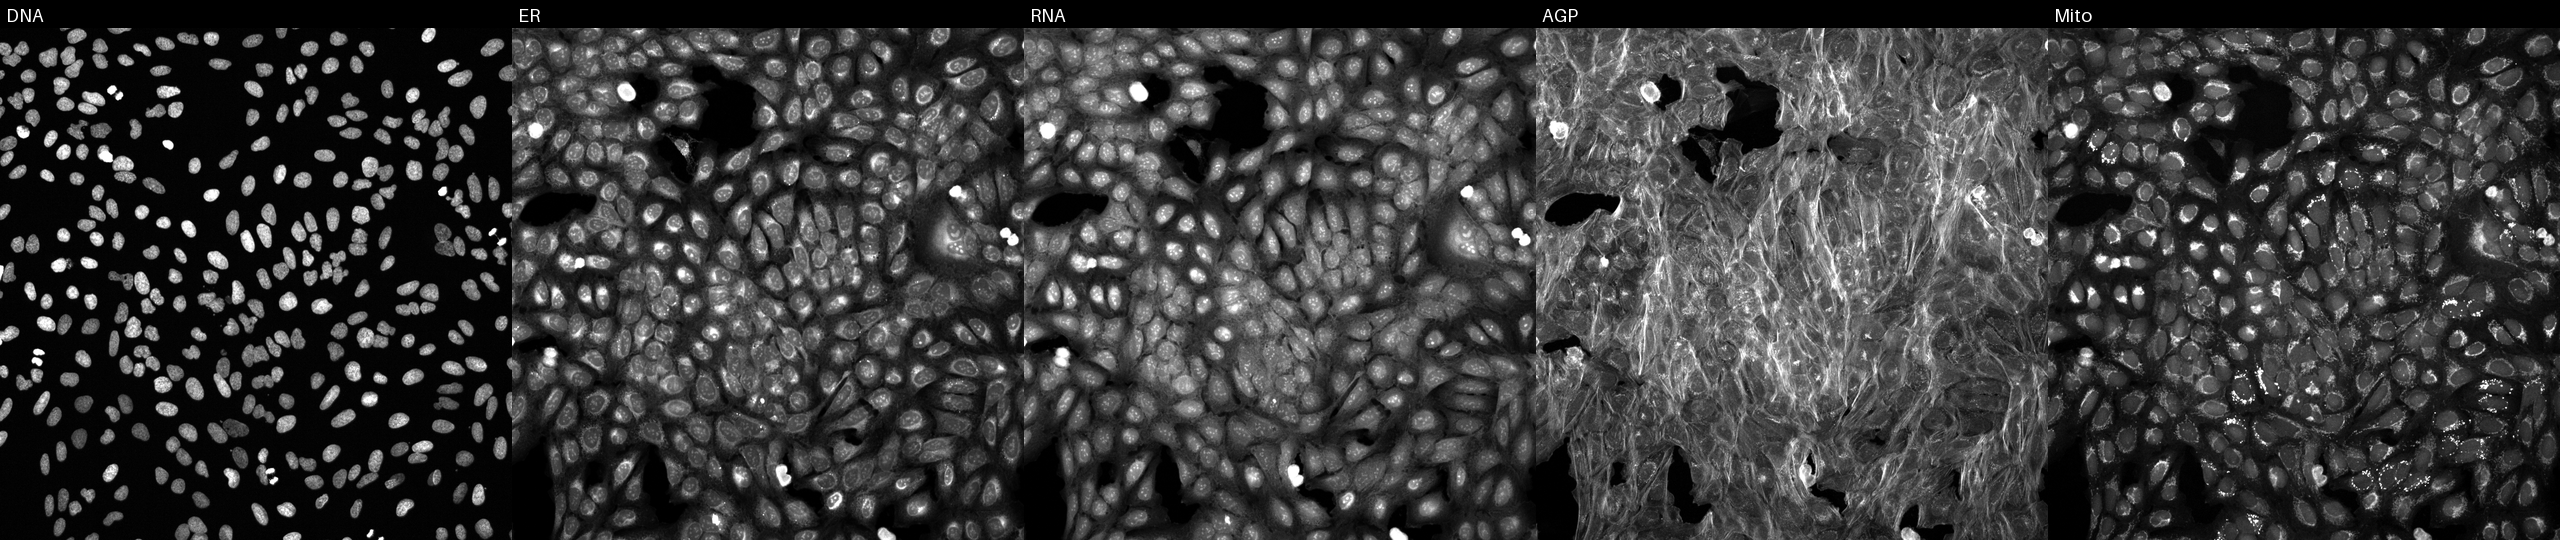
High-content fluorescence microscopy (Cell Painting). Cell line: U2OS. Perturbation: treated with quinidine (positive-control compound). From left to right: DNA (nuclei); ER (endoplasmic reticulum); RNA (nucleoli and cytoplasmic RNA); AGP (actin cytoskeleton, Golgi, and plasma membrane); Mito (mitochondria). Source 6, plate 110000294901, well H12.